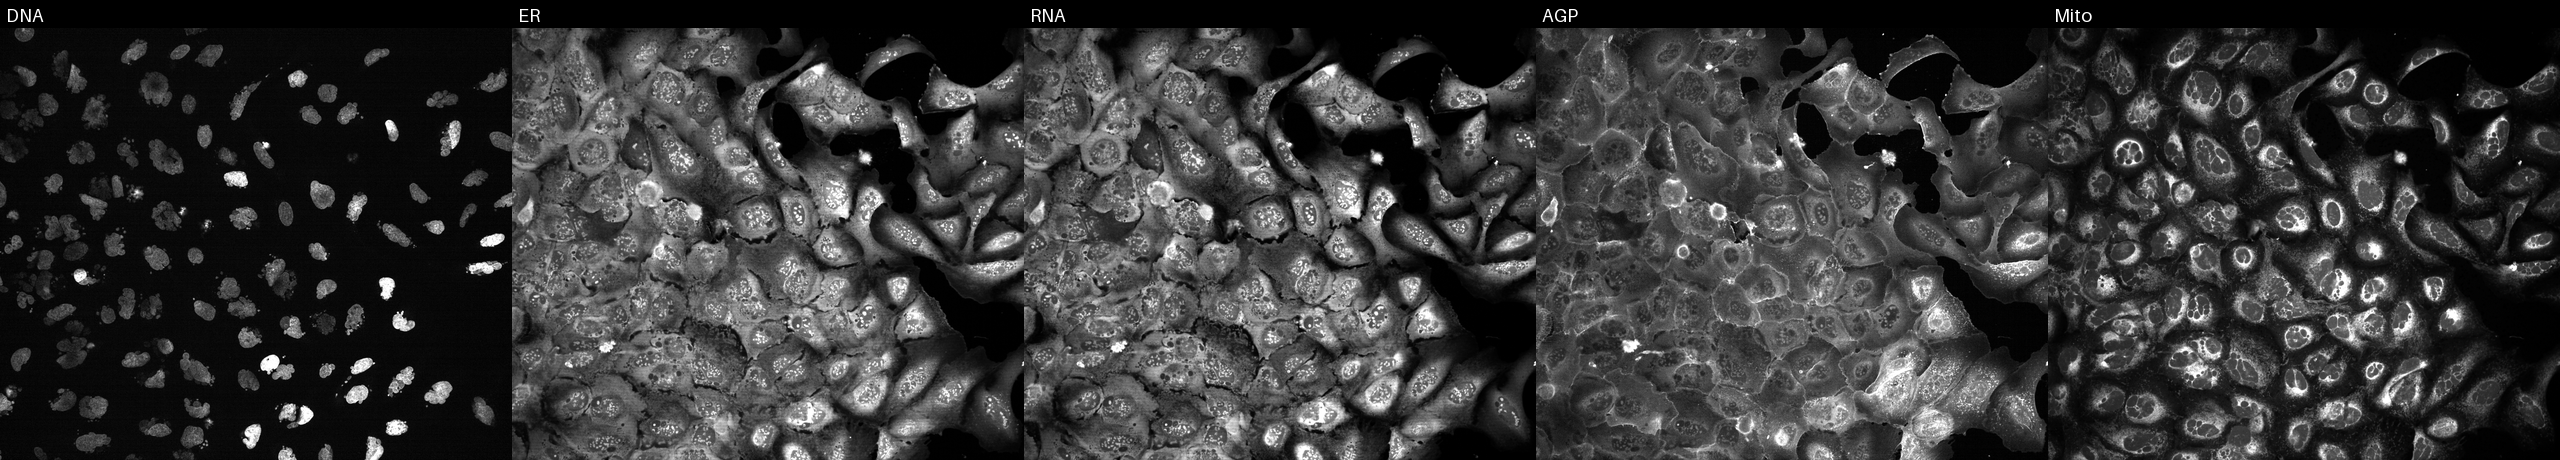
U2OS cells, Cell Painting assay, treated with AMG900 (positive-control compound). Channels (left→right): Hoechst 33342, concanavalin A, SYTO 14, phalloidin and WGA, MitoTracker. Each panel is percentile-stretched 16-bit fluorescence.